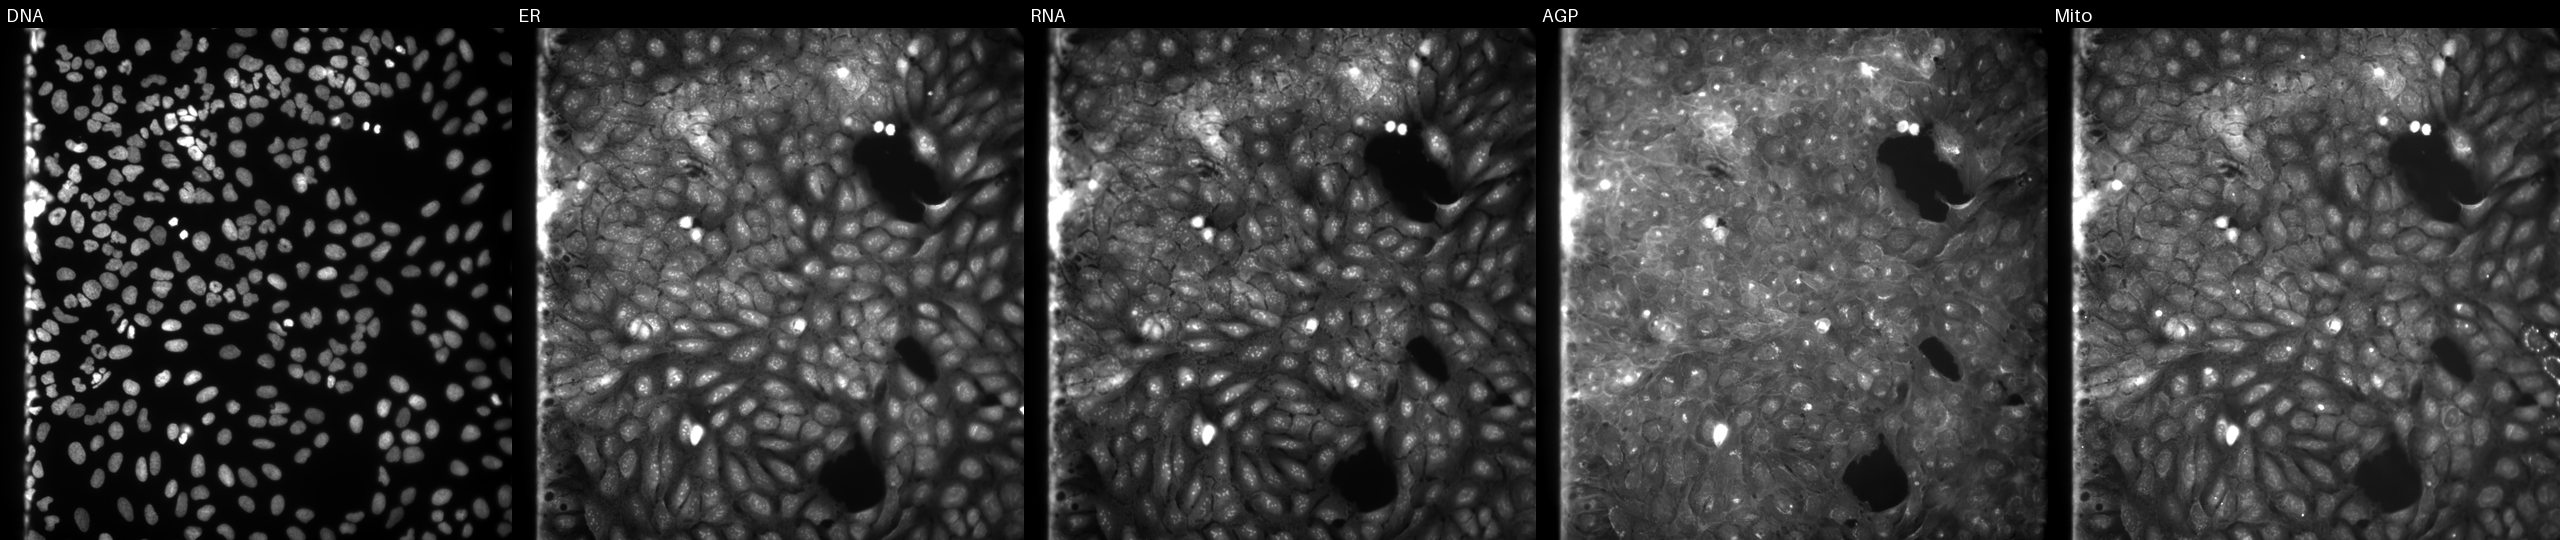
From left to right: Hoechst 33342, concanavalin A, SYTO 14, phalloidin and WGA, MitoTracker. U2OS osteosarcoma cells treated with a small-molecule compound (InChIKey NJMPSUYFWNQGKT-UHFFFAOYSA-N) [SMILES: CC(C)c1ccc(OCC(=O)NCc2ccccc2)cc1] (JUMP id JCP2022_059400). Cell Painting assay, JUMP-CP dataset. Source 9, plate GR00003381, well D06.